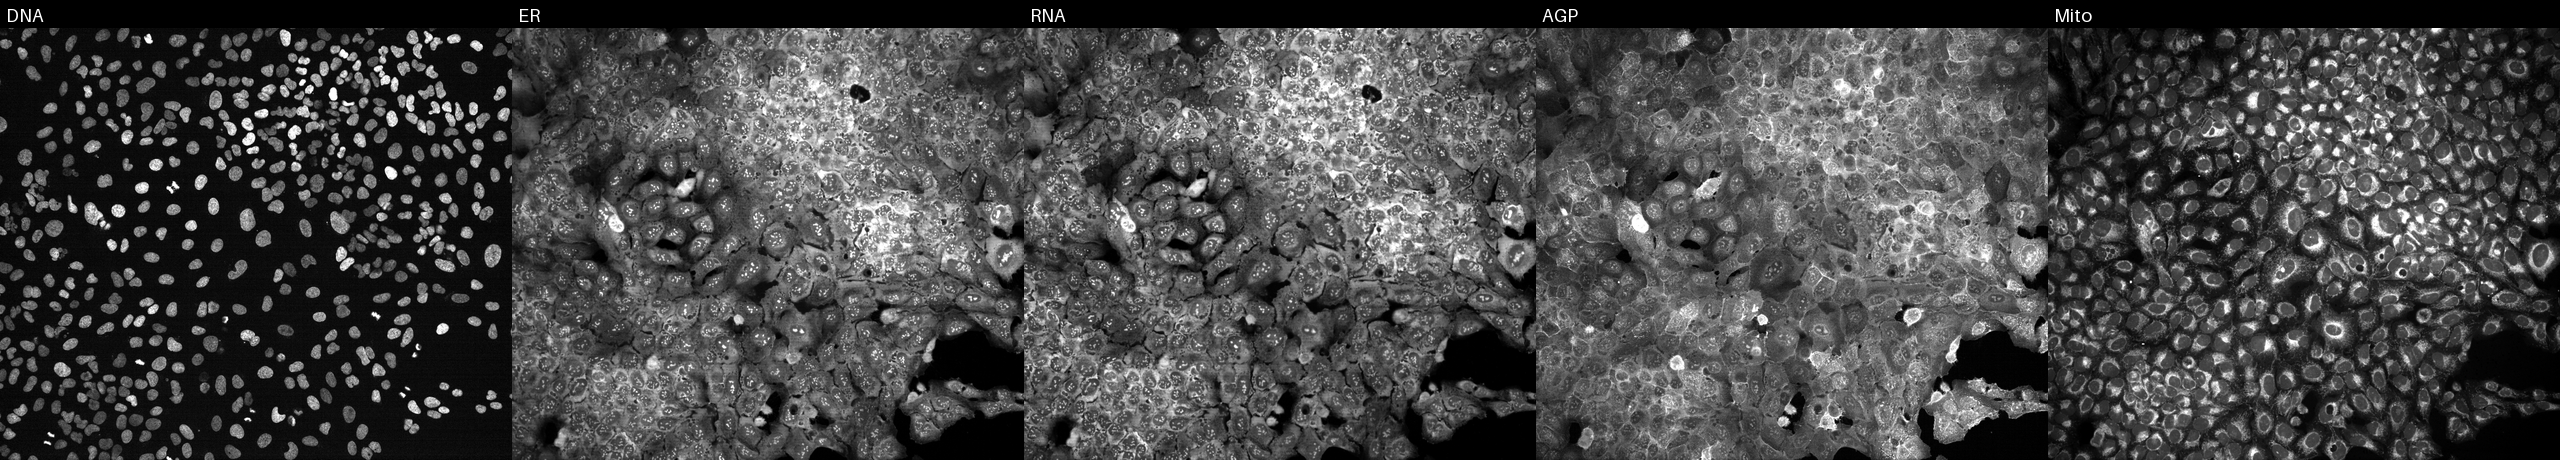
High-content fluorescence microscopy (Cell Painting). Cell line: U2OS. Perturbation: following CRISPR knockout of DYNLRB2 (JUMP id JCP2022_801961). Panels show, left to right, Hoechst 33342, concanavalin A, SYTO 14, phalloidin and WGA, MitoTracker.